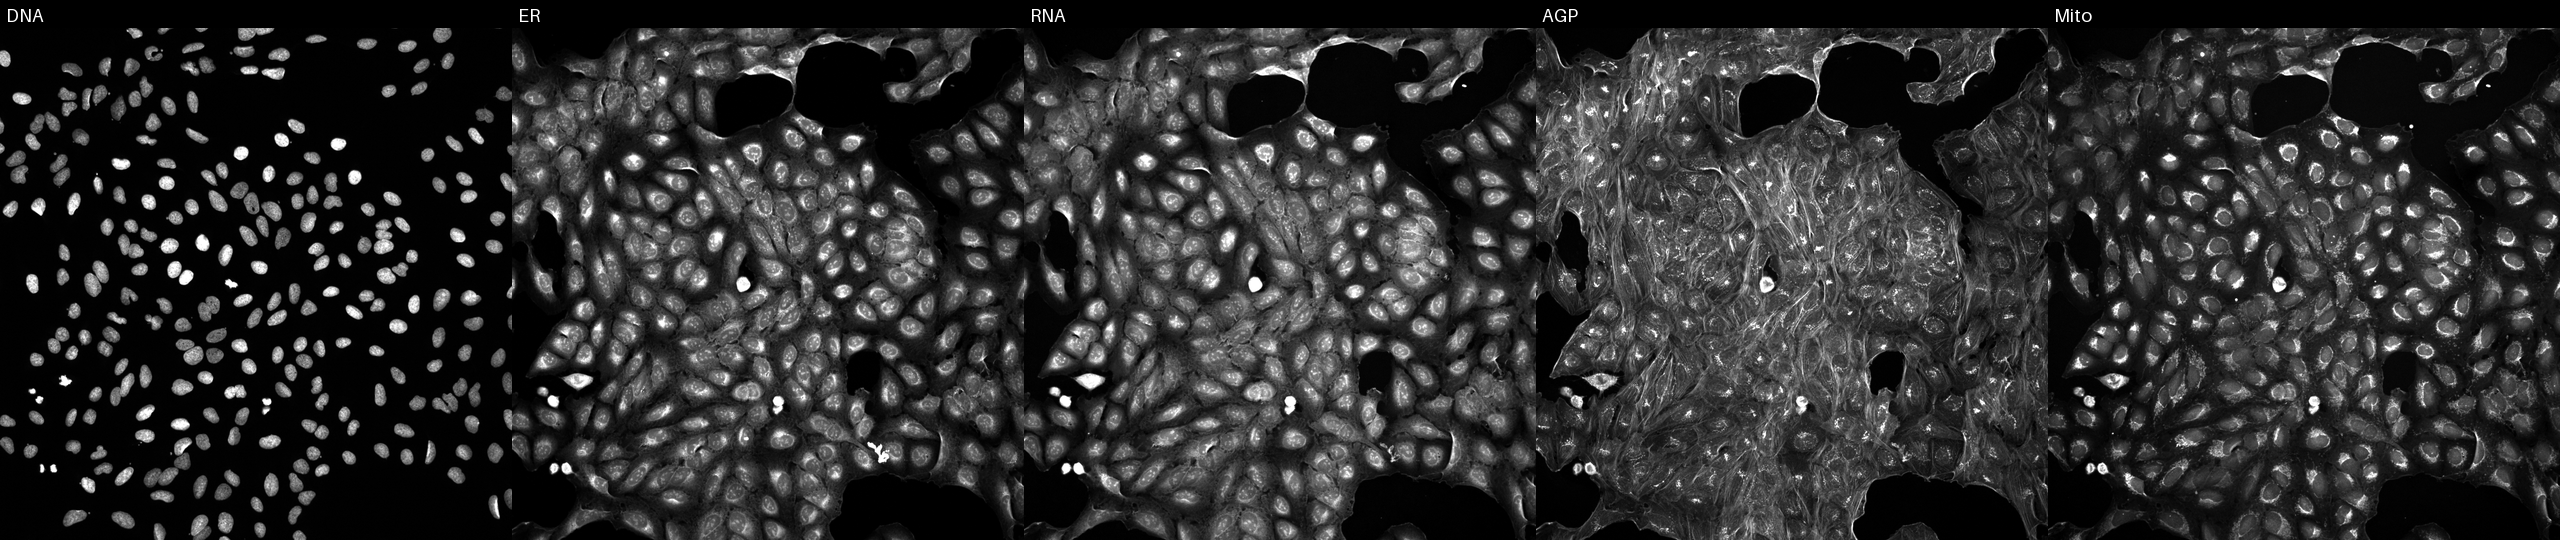
Five-channel Cell Painting image of U2OS cells perturbed with a small-molecule compound (InChIKey OJLOPKGSLYJEMD-UHFFFAOYSA-N) (JUMP id JCP2022_064183). The five panels, left to right, show DNA, ER, RNA, AGP, and Mito. Source 5, plate ACPJUM051, well E09.